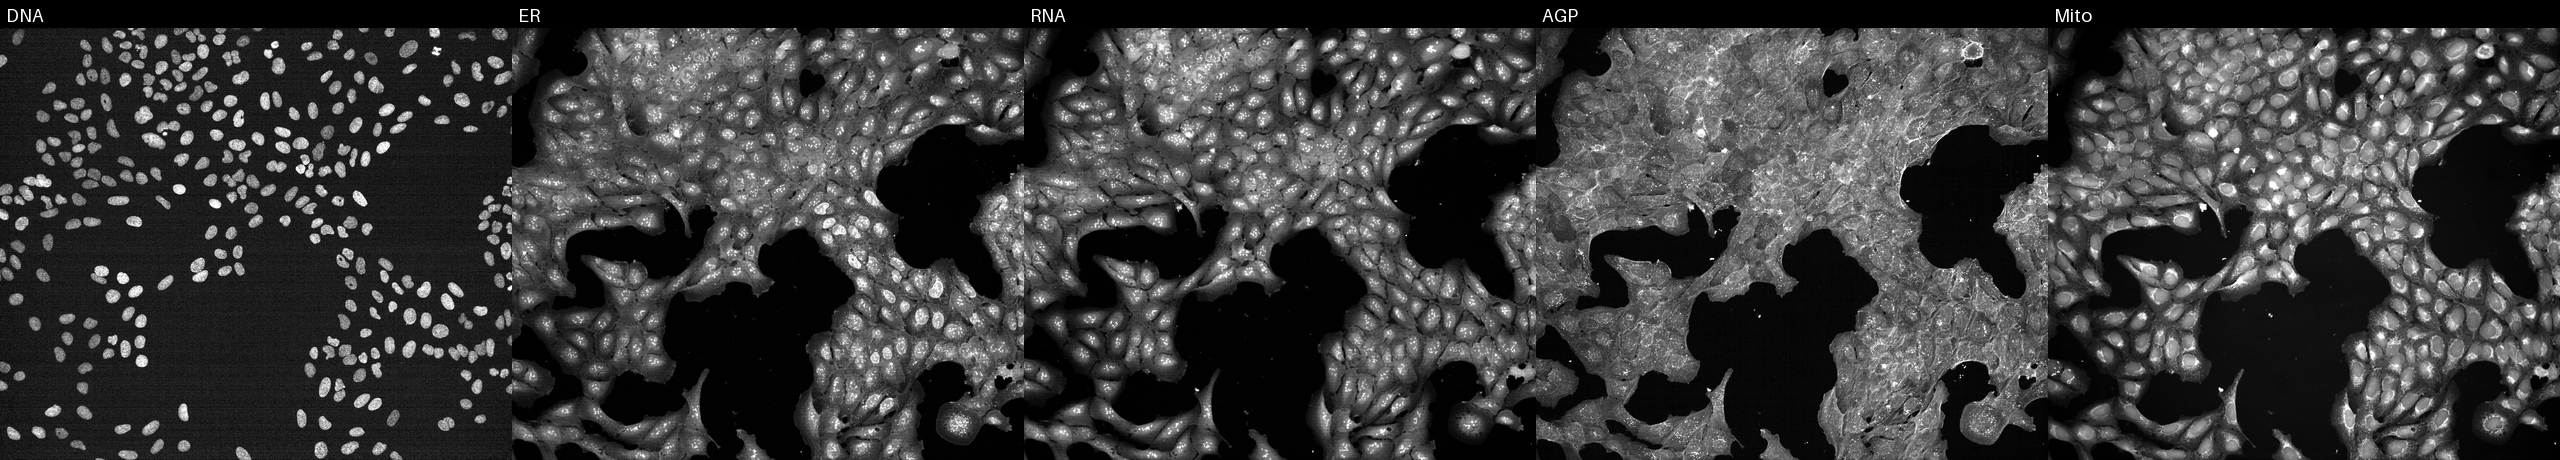
This image strip shows the five Cell Painting channels for a single field of U2OS cells treated with a small-molecule compound (InChIKey KPYSYYIEGFHWSV-UHFFFAOYSA-N) [SMILES: NCC(CC(=O)O)c1ccc(Cl)cc1]. The five panels, left to right, show DNA, ER, RNA, AGP, and Mito. Source 7, plate CP1-SC1-25, well G13.